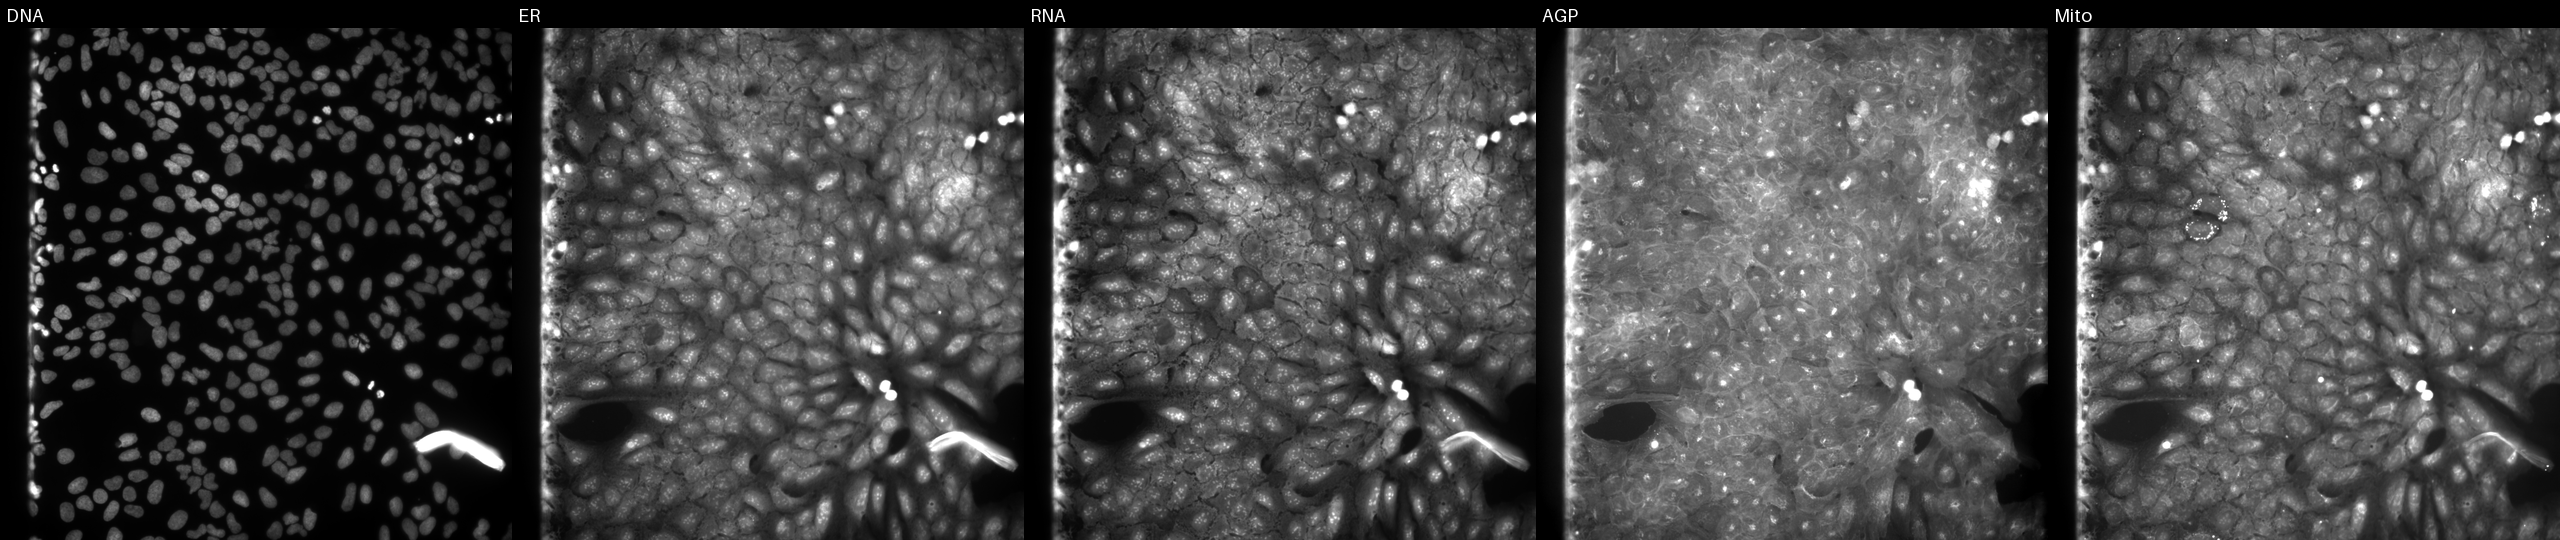
This image strip shows the five Cell Painting channels for a single field of U2OS cells treated with a small-molecule compound (InChIKey QPYUXPFHBOENOJ-UHFFFAOYSA-N) (JUMP id JCP2022_075123). From left to right: Hoechst 33342, concanavalin A, SYTO 14, phalloidin and WGA, MitoTracker.